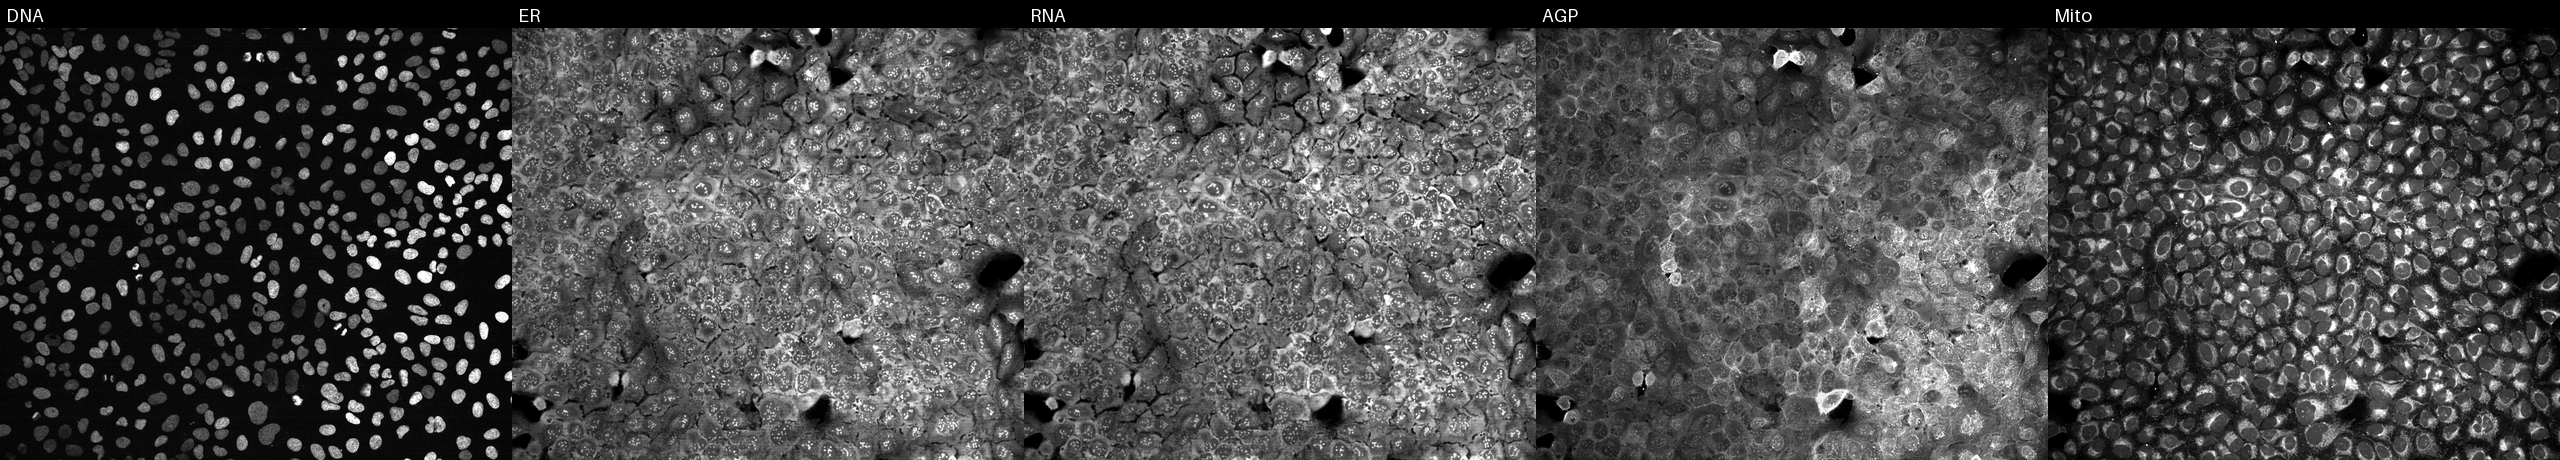
High-content fluorescence microscopy (Cell Painting). Cell line: U2OS. Perturbation: with FGF14 knocked out by CRISPR (JUMP id JCP2022_802380). Channels (left→right): DNA (nuclei); ER (endoplasmic reticulum); RNA (nucleoli and cytoplasmic RNA); AGP (actin cytoskeleton, Golgi, and plasma membrane); Mito (mitochondria). Source 13, plate CP-CC9-R4-04, well B03.